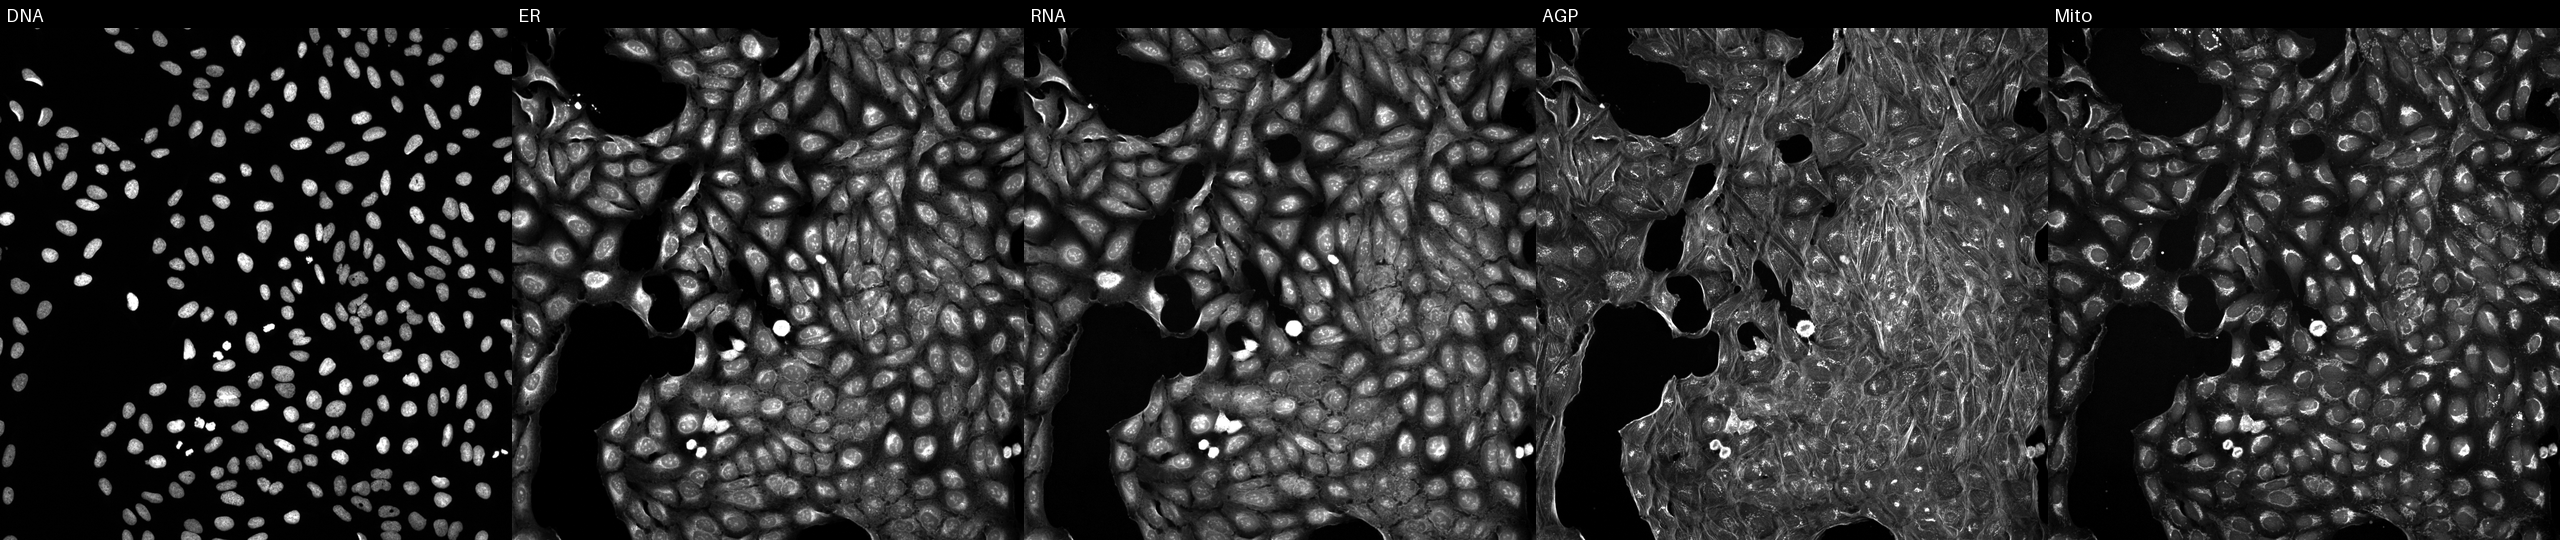
This image strip shows the five Cell Painting channels for a single field of U2OS cells perturbed with a small-molecule compound (InChIKey HFYPTENHTPNXGP-UHFFFAOYSA-N) [SMILES: O=C(O)c1ccc2c(c1)C(=O)N(c1cccc(Oc3ccc([N+](=O)[O-])cc3)c1)C2=O]. Channels (left→right): DNA (nuclei); ER (endoplasmic reticulum); RNA (nucleoli and cytoplasmic RNA); AGP (actin cytoskeleton, Golgi, and plasma membrane); Mito (mitochondria). Source 5, plate ACPJUM032, well B11.